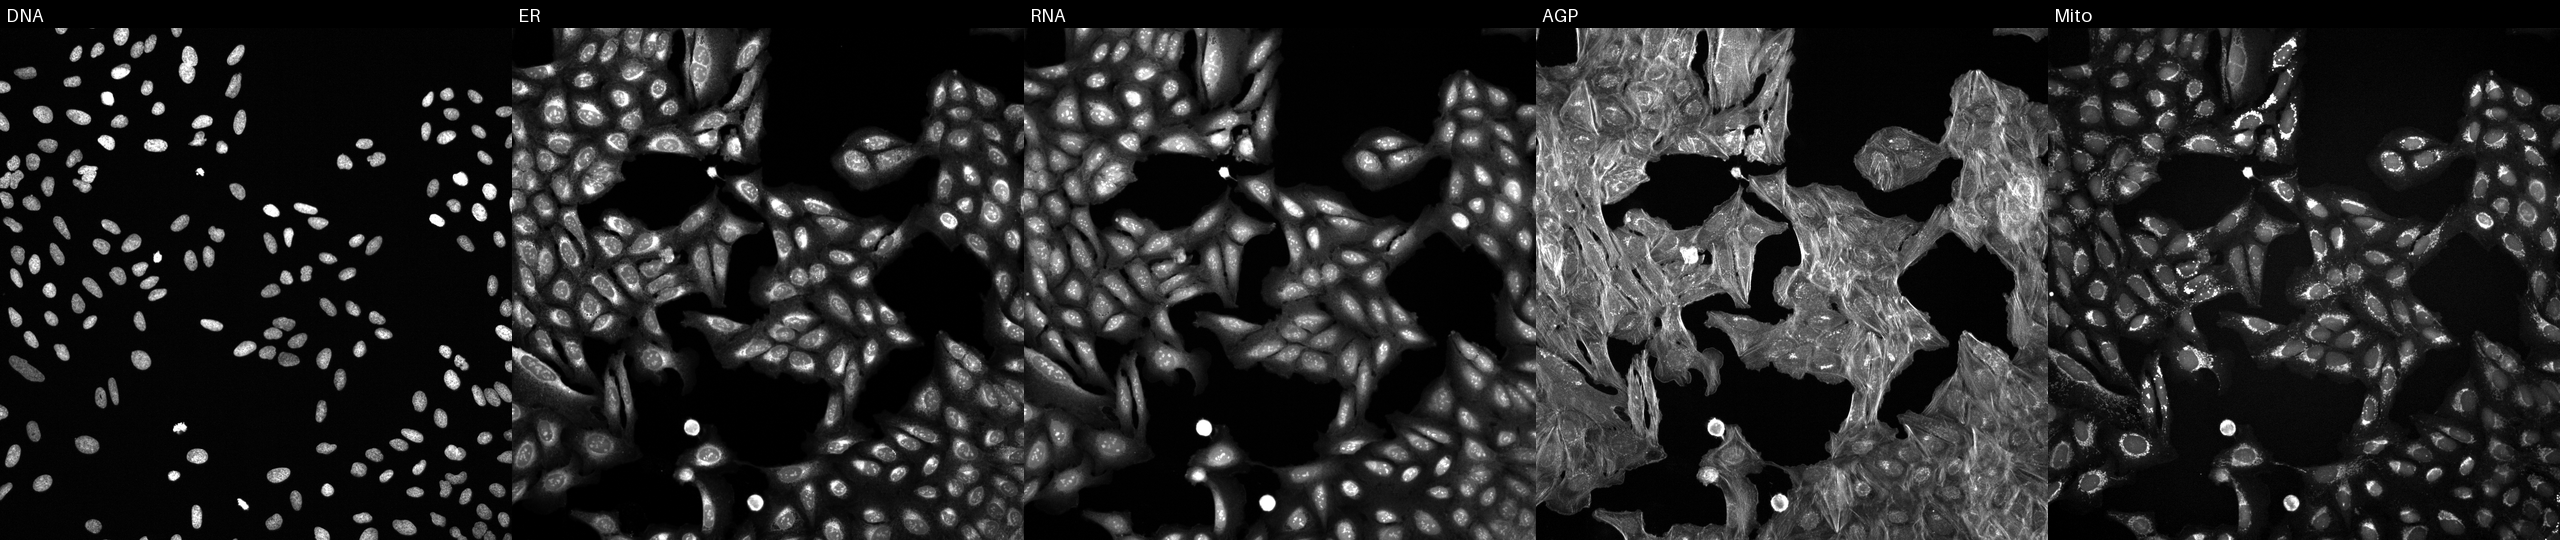
High-content fluorescence microscopy (Cell Painting). Cell line: U2OS. Perturbation: exposed to a small-molecule compound (InChIKey FMXMYYPBEOAXNX-UHFFFAOYSA-N). The five panels, left to right, show Hoechst 33342, concanavalin A, SYTO 14, phalloidin and WGA, MitoTracker. Source 6, plate 110000293083, well O17.